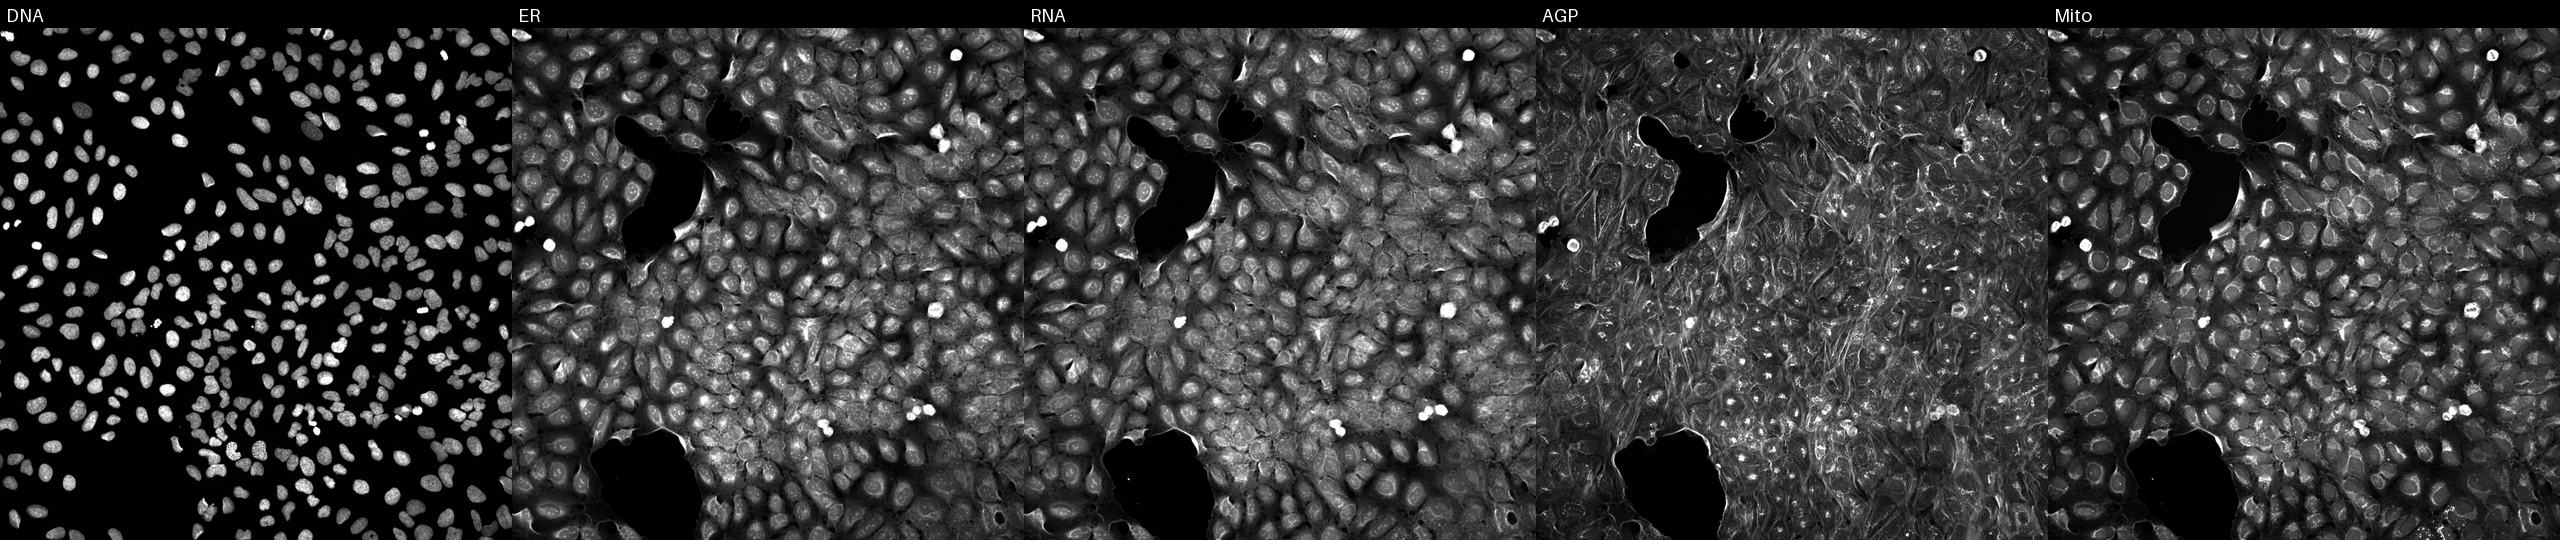
Five-channel Cell Painting image of U2OS cells treated with a small-molecule compound (InChIKey MXOYURIMYQCBQX-UHFFFAOYSA-N) [SMILES: Cc1ccc(S(=O)(=O)NCCC(=O)N(C)CC(=O)N2c3ccccc3NC(=O)CC2C)cc1] (JUMP id JCP2022_057203). The five panels, left to right, show DNA (nuclei); ER (endoplasmic reticulum); RNA (nucleoli and cytoplasmic RNA); AGP (actin cytoskeleton, Golgi, and plasma membrane); Mito (mitochondria). Source 5, plate APTJUM105, well M11.